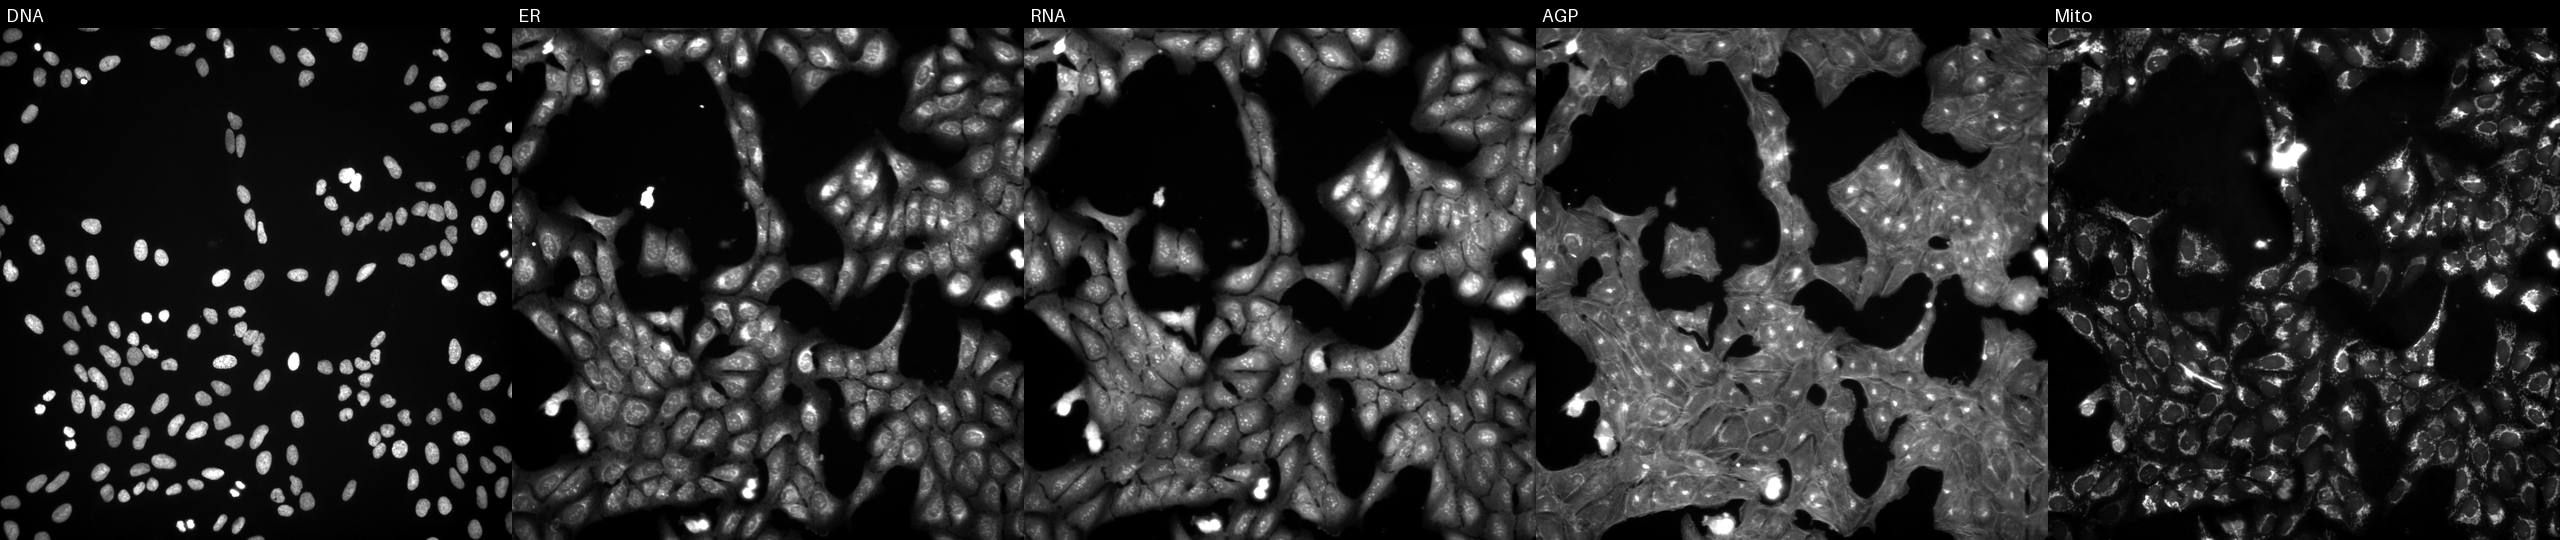
U2OS cells, Cell Painting assay, treated with a small-molecule compound (InChIKey PYNXFZCZUAOOQC-UHFFFAOYSA-N). Panels show, left to right, DNA, ER, RNA, AGP, and Mito. Each panel is percentile-stretched 16-bit fluorescence. Source 3, plate JCPQC053, well L18.